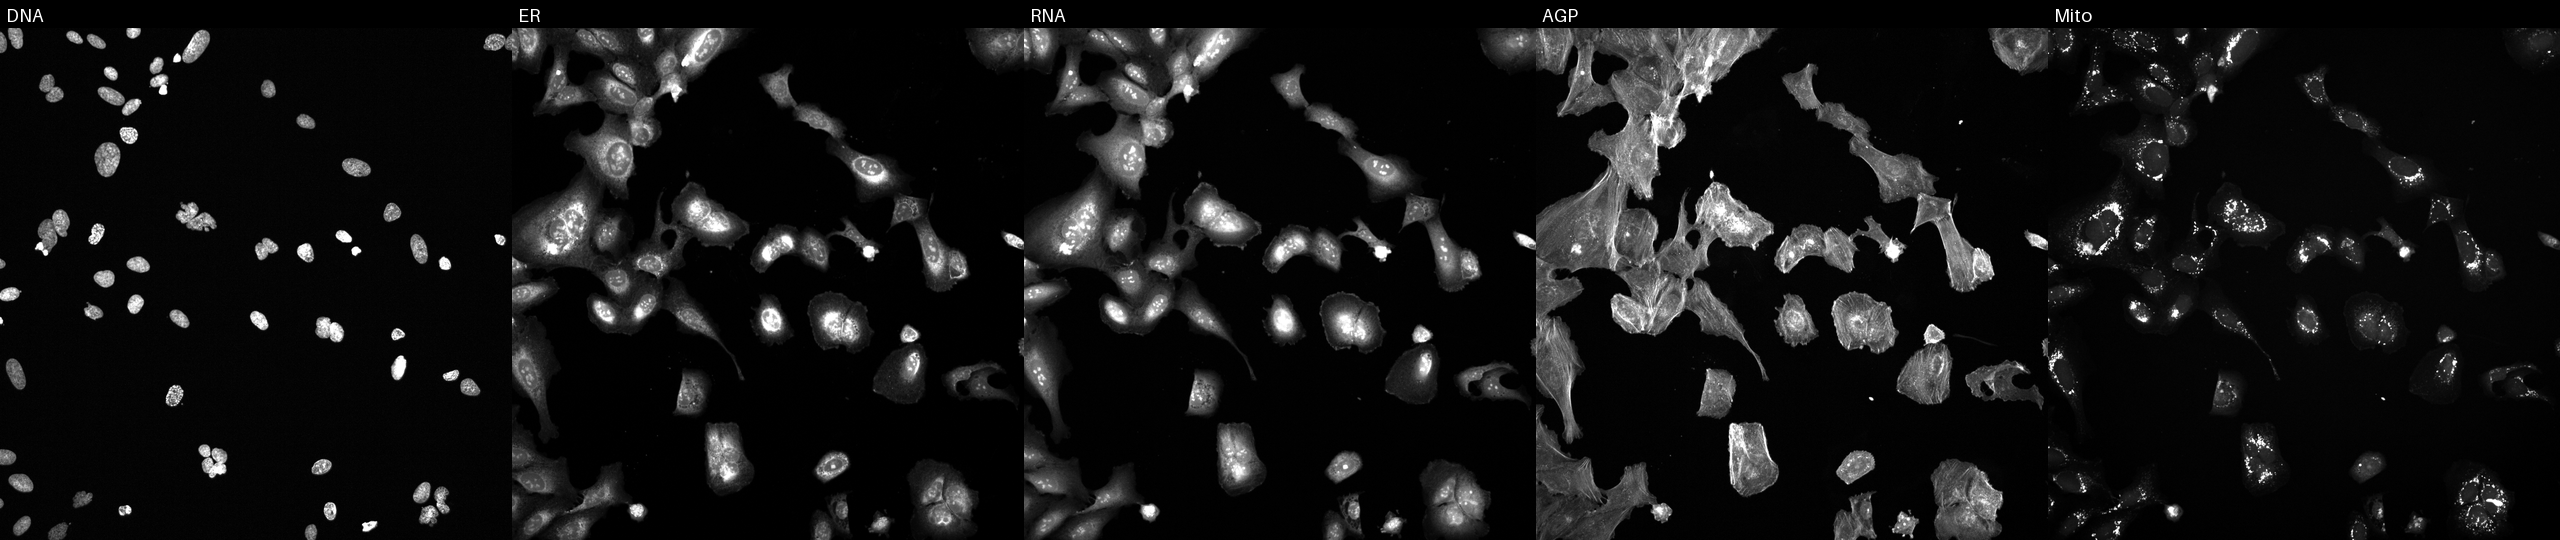
This image strip shows the five Cell Painting channels for a single field of U2OS cells treated with a small-molecule compound (InChIKey VSWDORGPIHIGNW-UHFFFAOYSA-N). From left to right: Hoechst 33342, concanavalin A, SYTO 14, phalloidin and WGA, MitoTracker. Source 6, plate 110000293081, well P19.